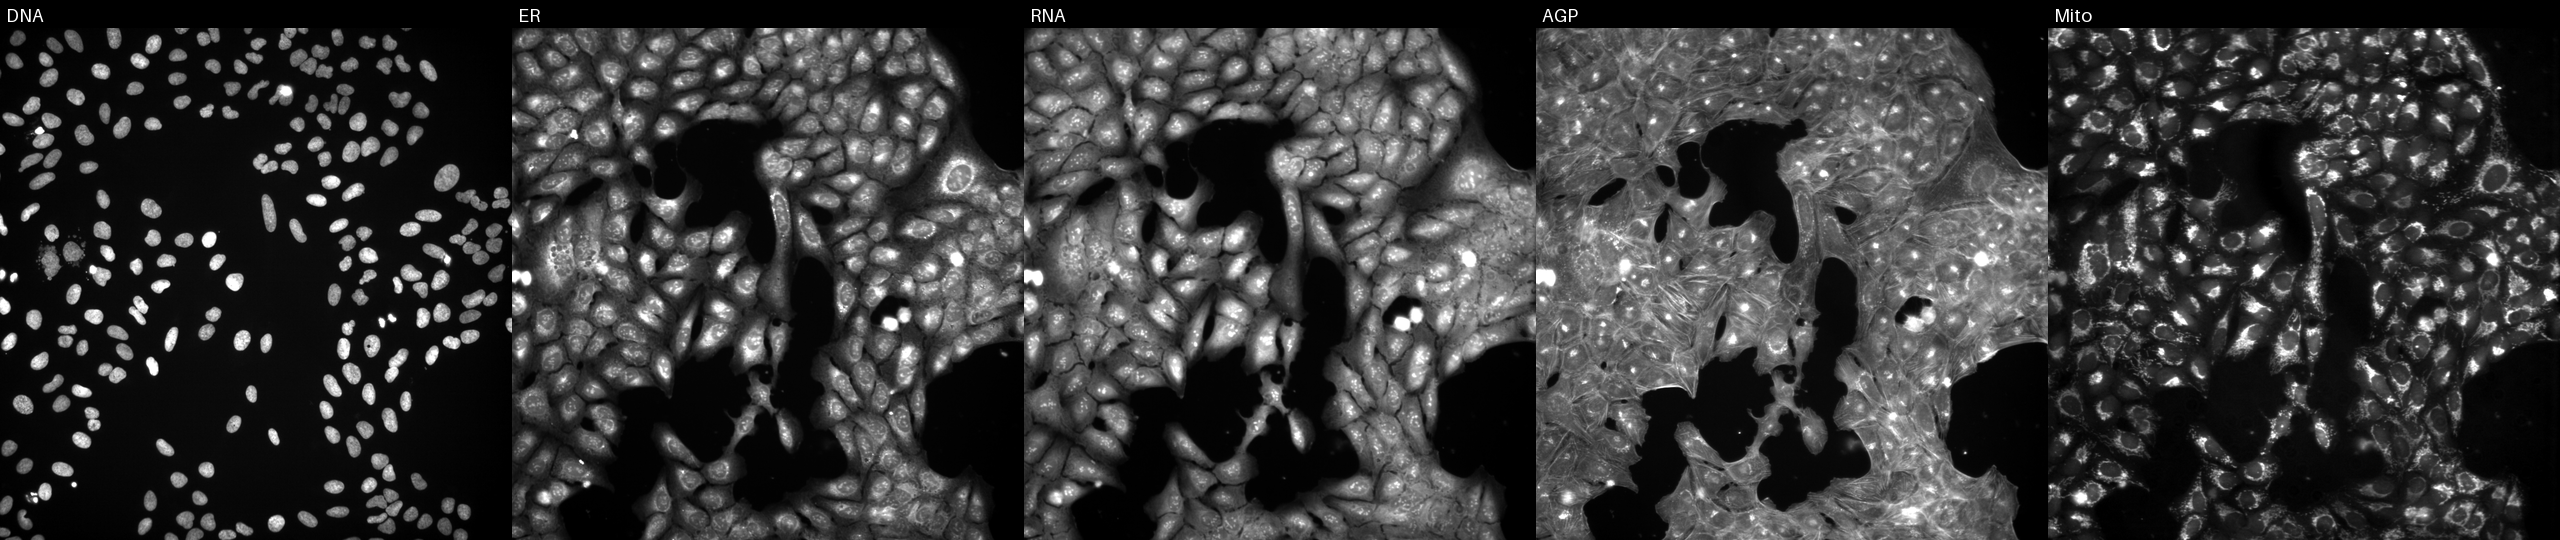
This image strip shows the five Cell Painting channels for a single field of U2OS cells treated with a small-molecule compound (InChIKey XNOPRXBHLZRZKH-UHFFFAOYSA-N) (JUMP id JCP2022_104794). From left to right: Hoechst 33342, concanavalin A, SYTO 14, phalloidin and WGA, MitoTracker.